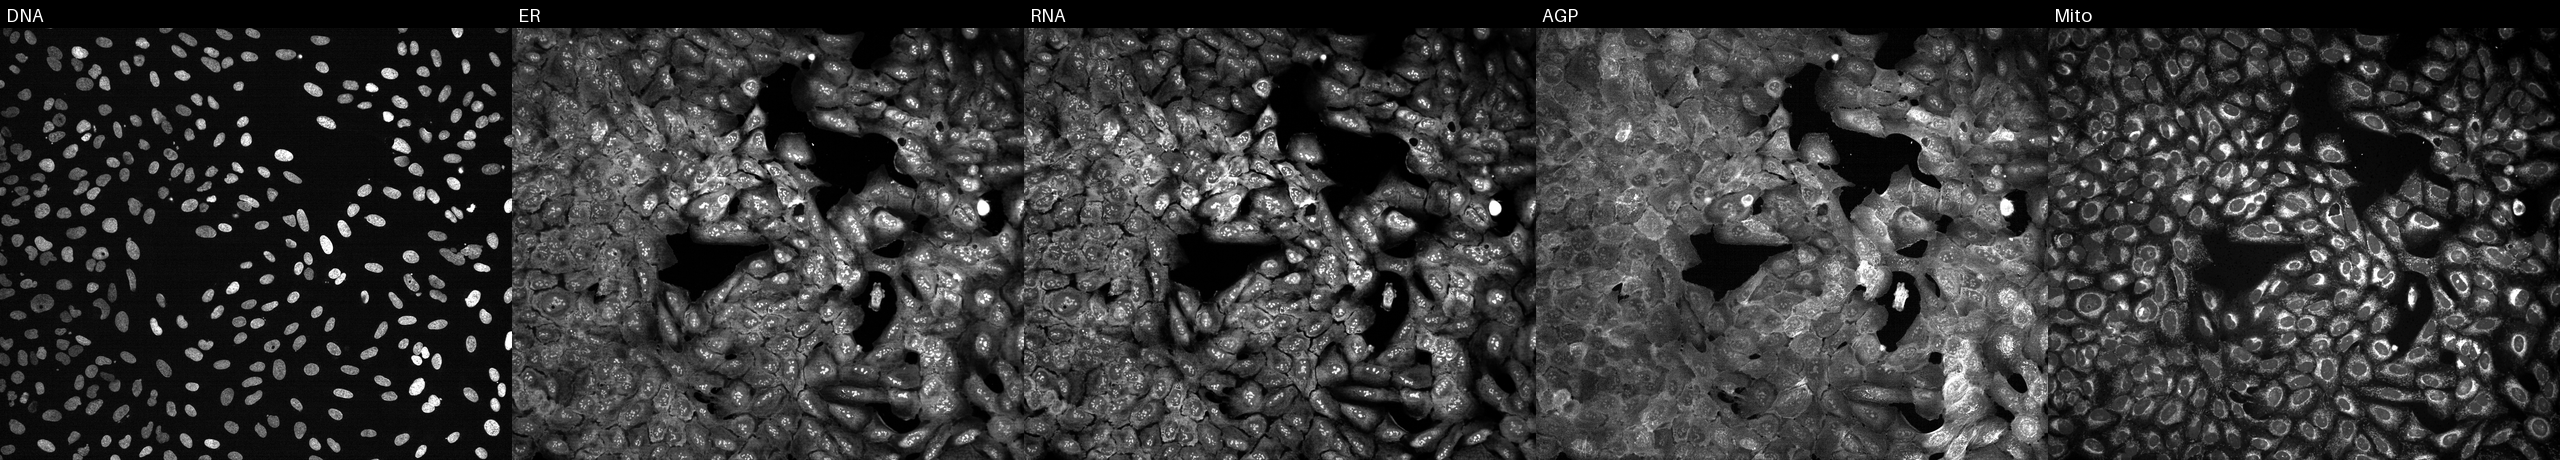
JUMP Cell Painting — CRISPR plate. U2OS cells following CRISPR knockout of DDX18 (JUMP id JCP2022_801723). The five panels, left to right, show Hoechst 33342, concanavalin A, SYTO 14, phalloidin and WGA, MitoTracker. Source 13, plate CP-CC9-R3-01, well J06.